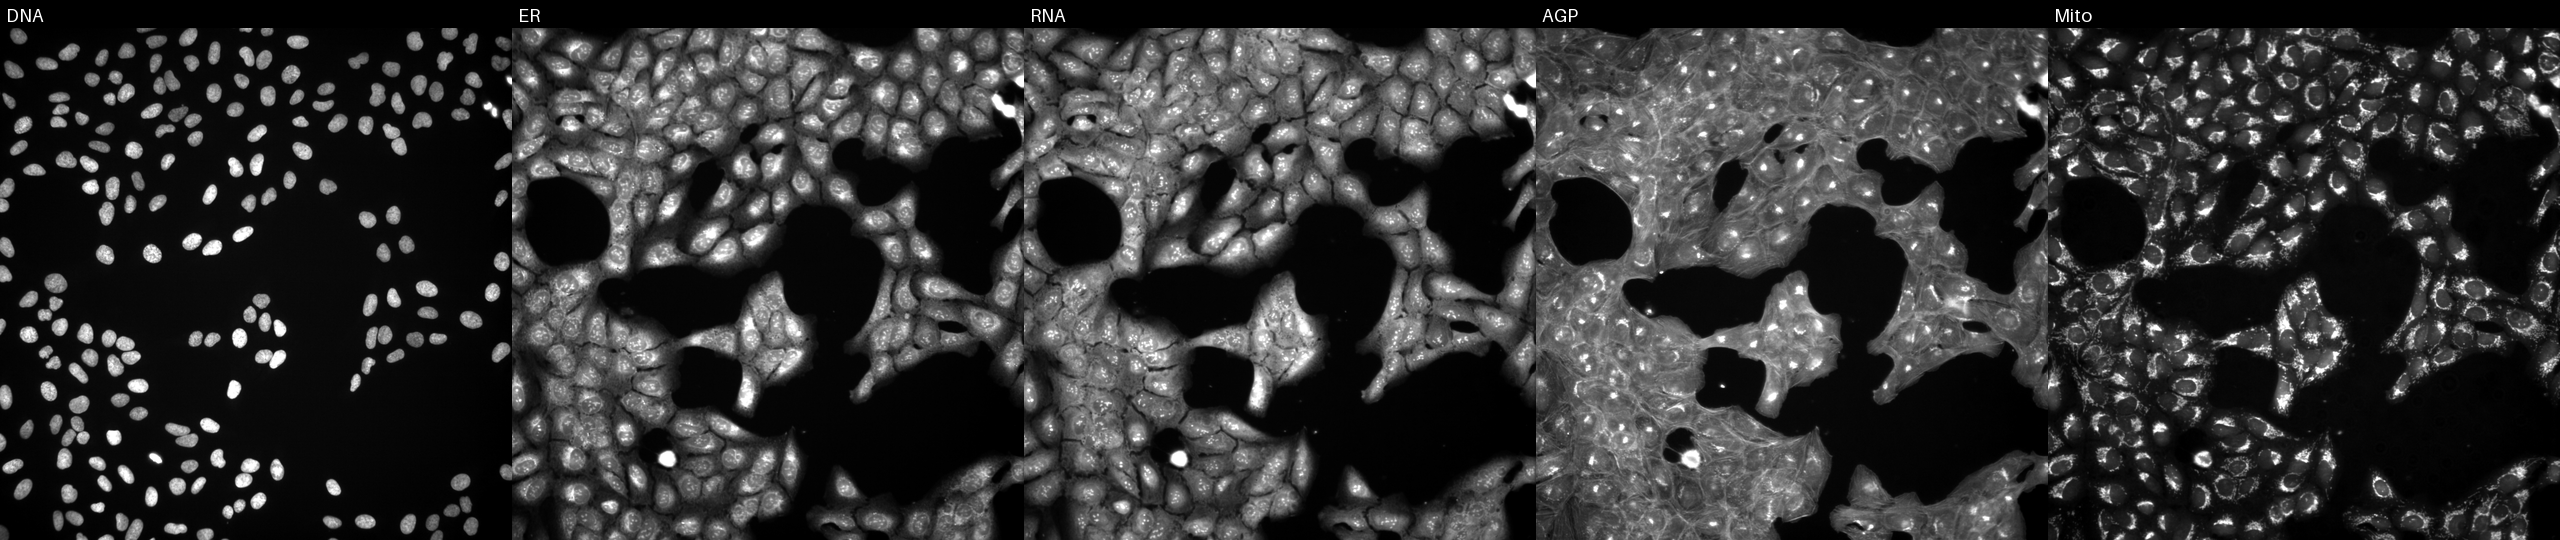
Five-channel Cell Painting image of U2OS cells treated with a small-molecule compound (InChIKey ACABFUSMARNGNL-UHFFFAOYSA-N). Panels show, left to right, Hoechst 33342, concanavalin A, SYTO 14, phalloidin and WGA, MitoTracker. Source 3, plate BR5867b3, well M19.